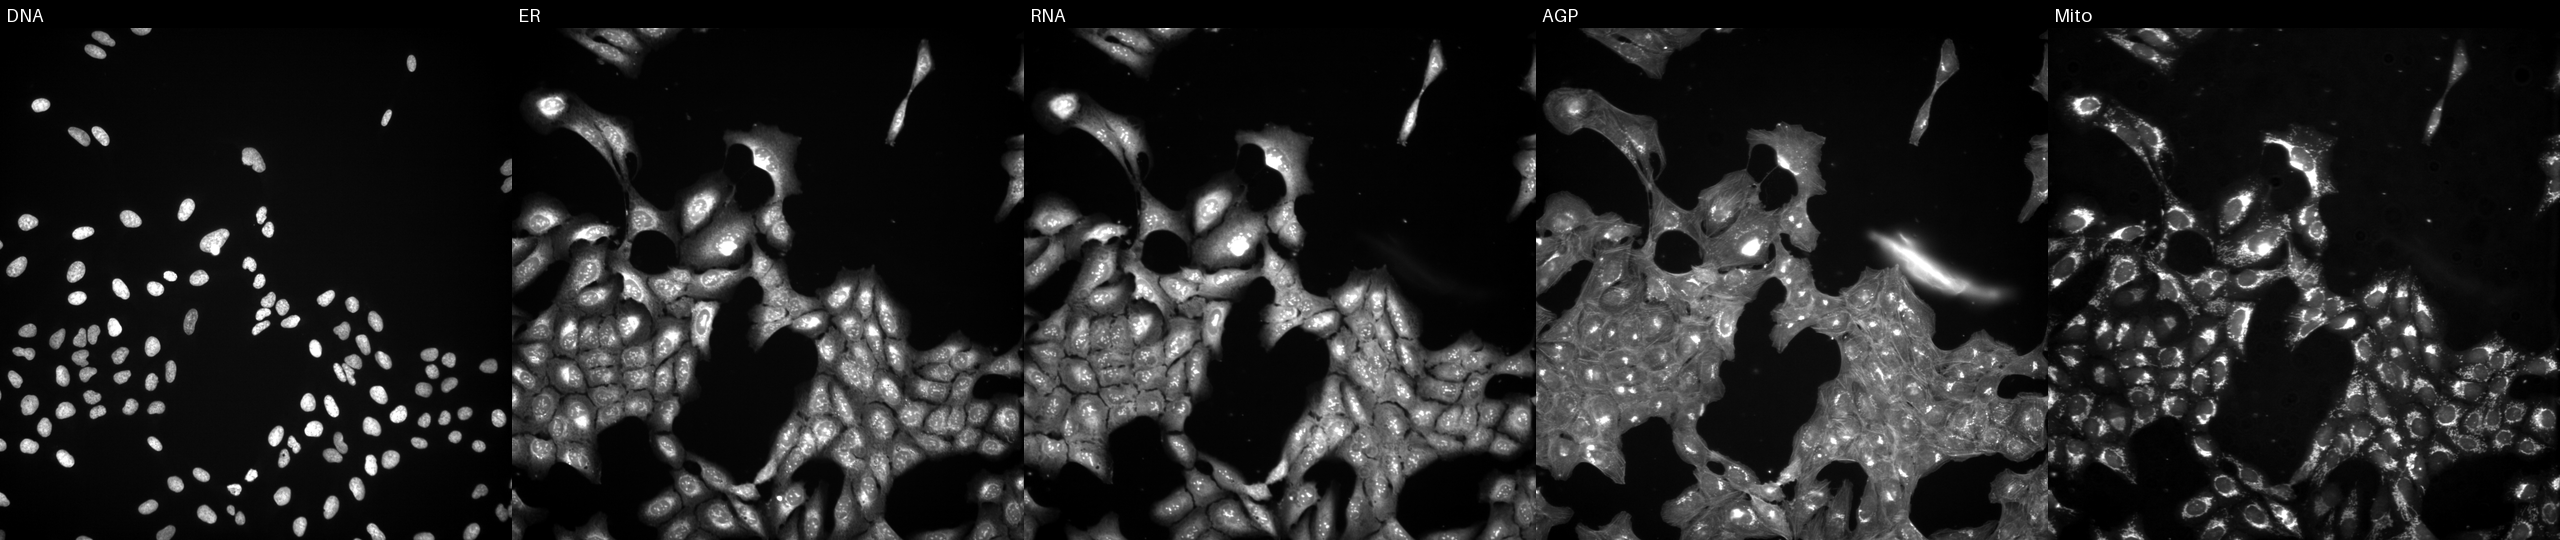
Five-channel Cell Painting image of U2OS cells treated with a small-molecule compound (InChIKey LMEKQMALGUDUQG-UHFFFAOYSA-N). Channels (left→right): Hoechst 33342, concanavalin A, SYTO 14, phalloidin and WGA, MitoTracker.